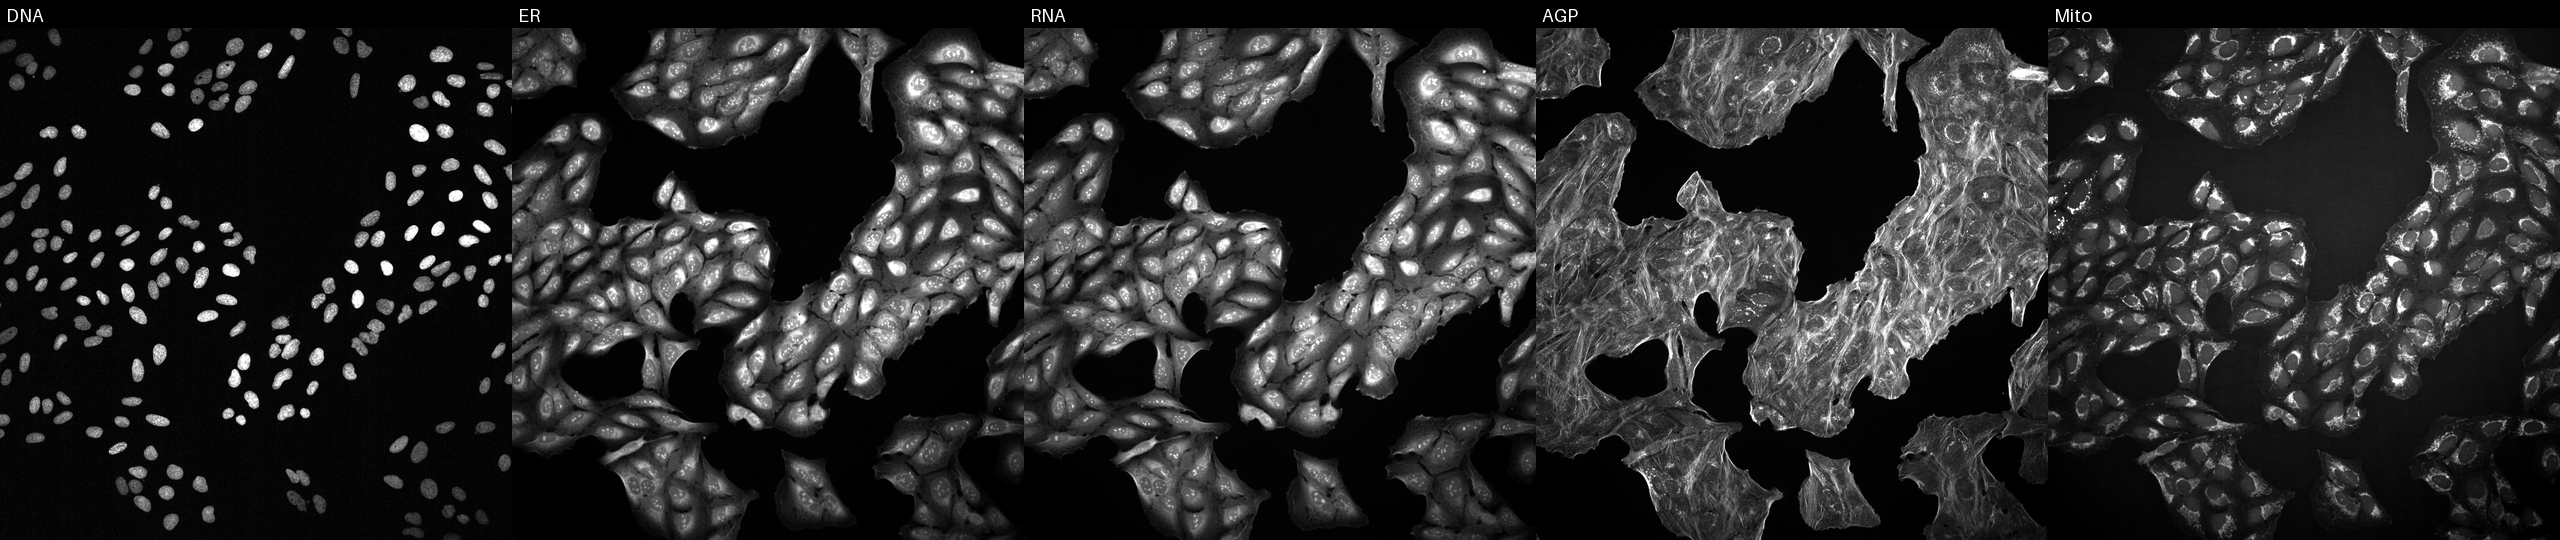
This image strip shows the five Cell Painting channels for a single field of U2OS cells treated with a small-molecule compound. Channels (left→right): DNA, ER, RNA, AGP, and Mito.